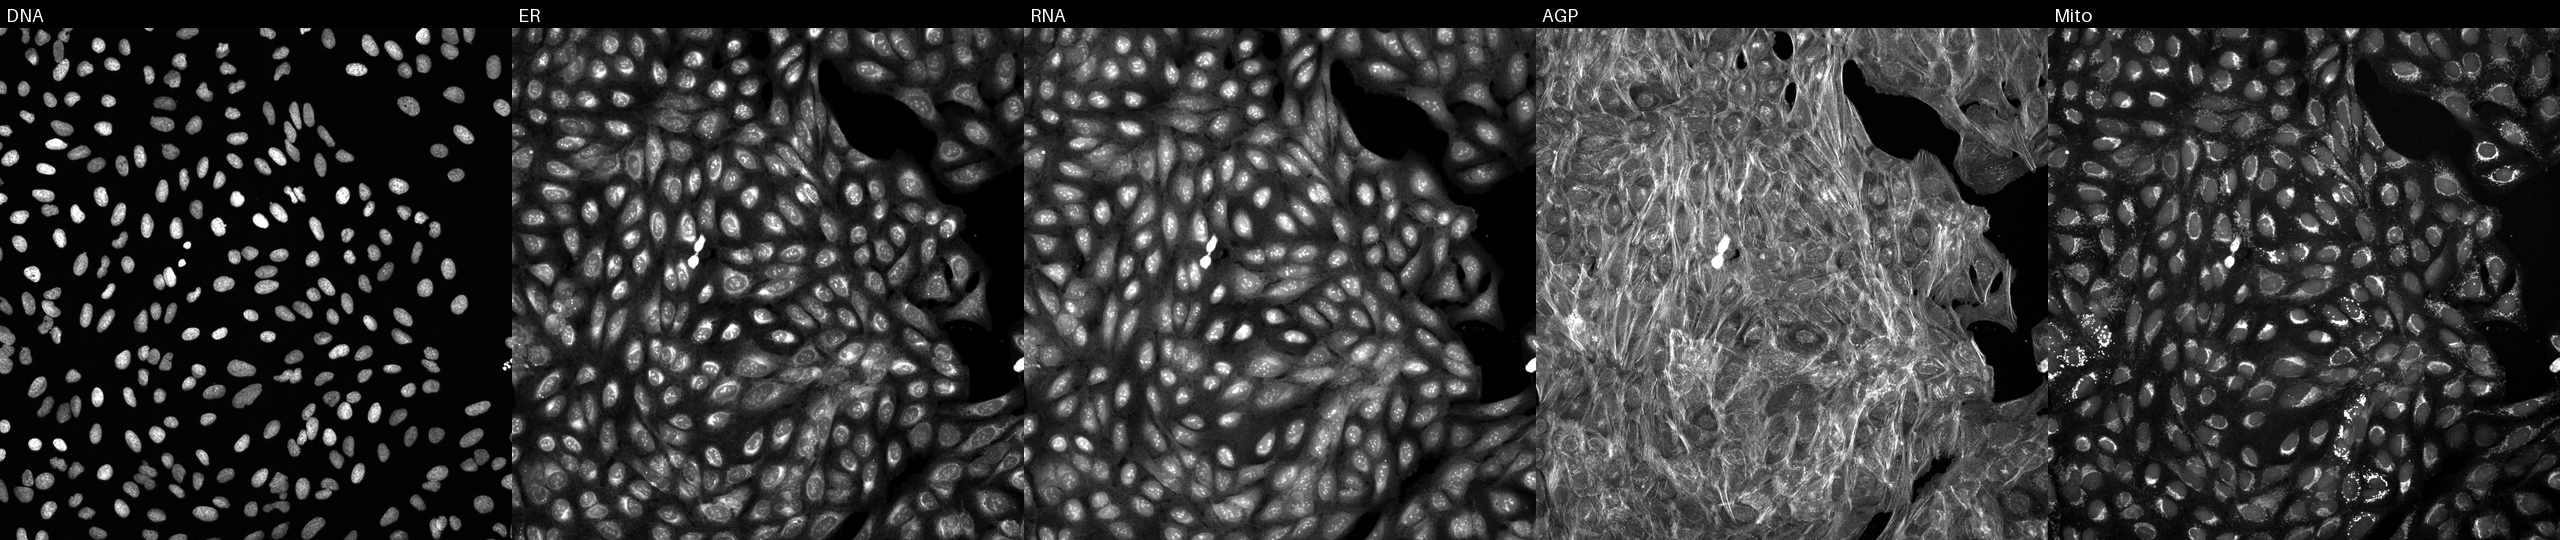
The five panels, left to right, show DNA (nuclei); ER (endoplasmic reticulum); RNA (nucleoli and cytoplasmic RNA); AGP (actin cytoskeleton, Golgi, and plasma membrane); Mito (mitochondria). U2OS osteosarcoma cells treated with DMSO vehicle only (negative control). Cell Painting assay, JUMP-CP dataset.